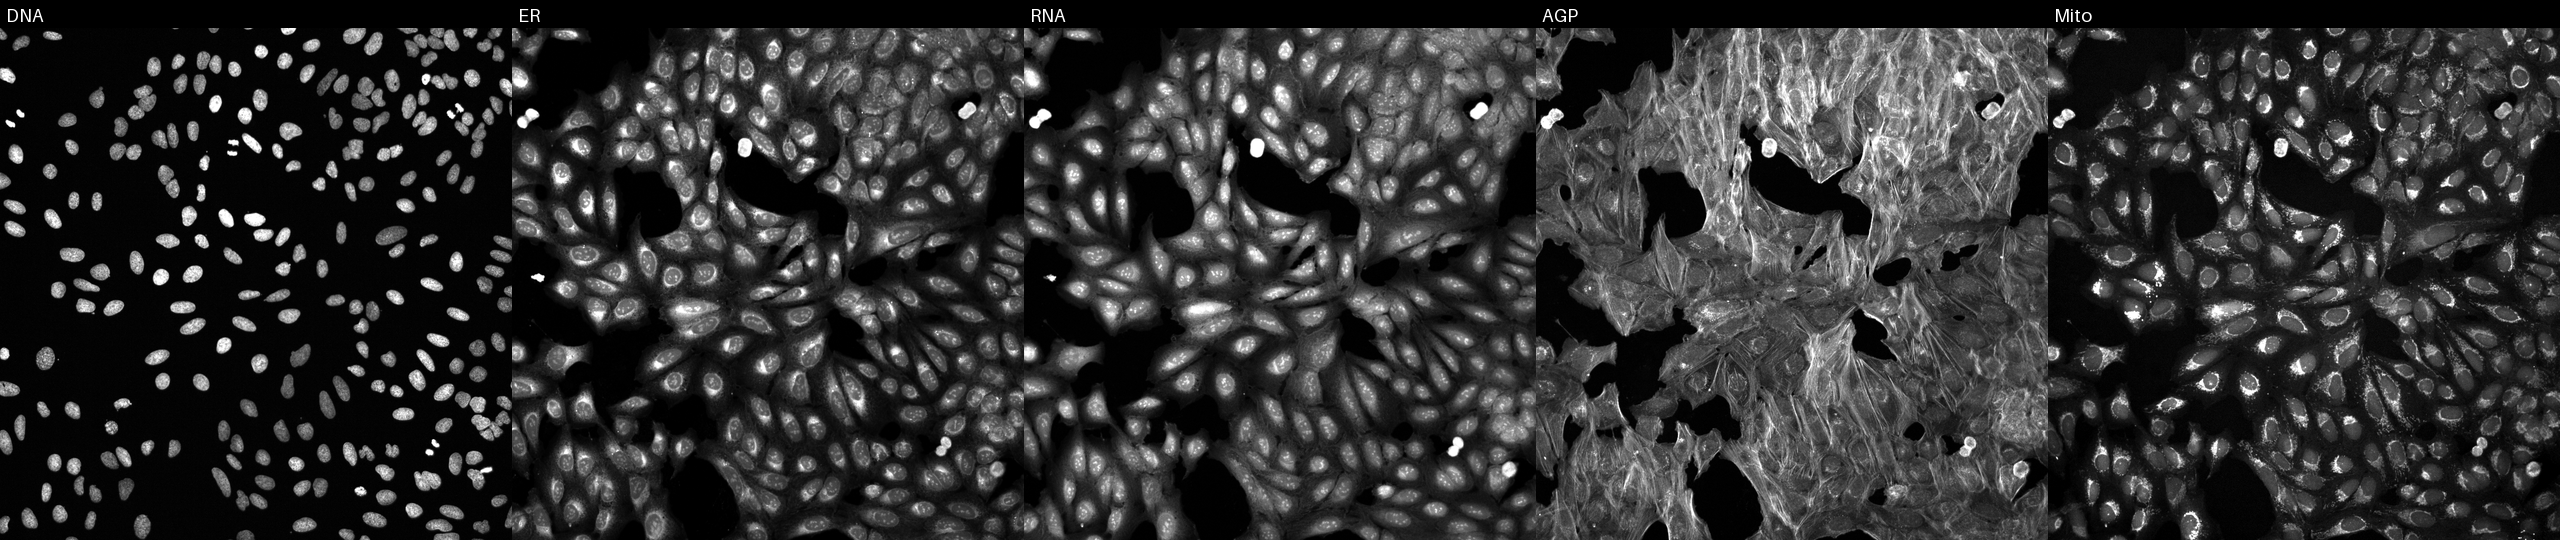
Five-channel Cell Painting image of U2OS cells treated with a small-molecule compound (InChIKey UQNAFPHGVPVTAL-UHFFFAOYSA-N) [SMILES: NS(=O)(=O)c1cccc2c1c([N+](=O)[O-])cc1[nH]c(=O)c(=O)[nH]c12] (JUMP id JCP2022_090884). Panels show, left to right, DNA, ER, RNA, AGP, and Mito. Source 6, plate 110000293093, well N23.